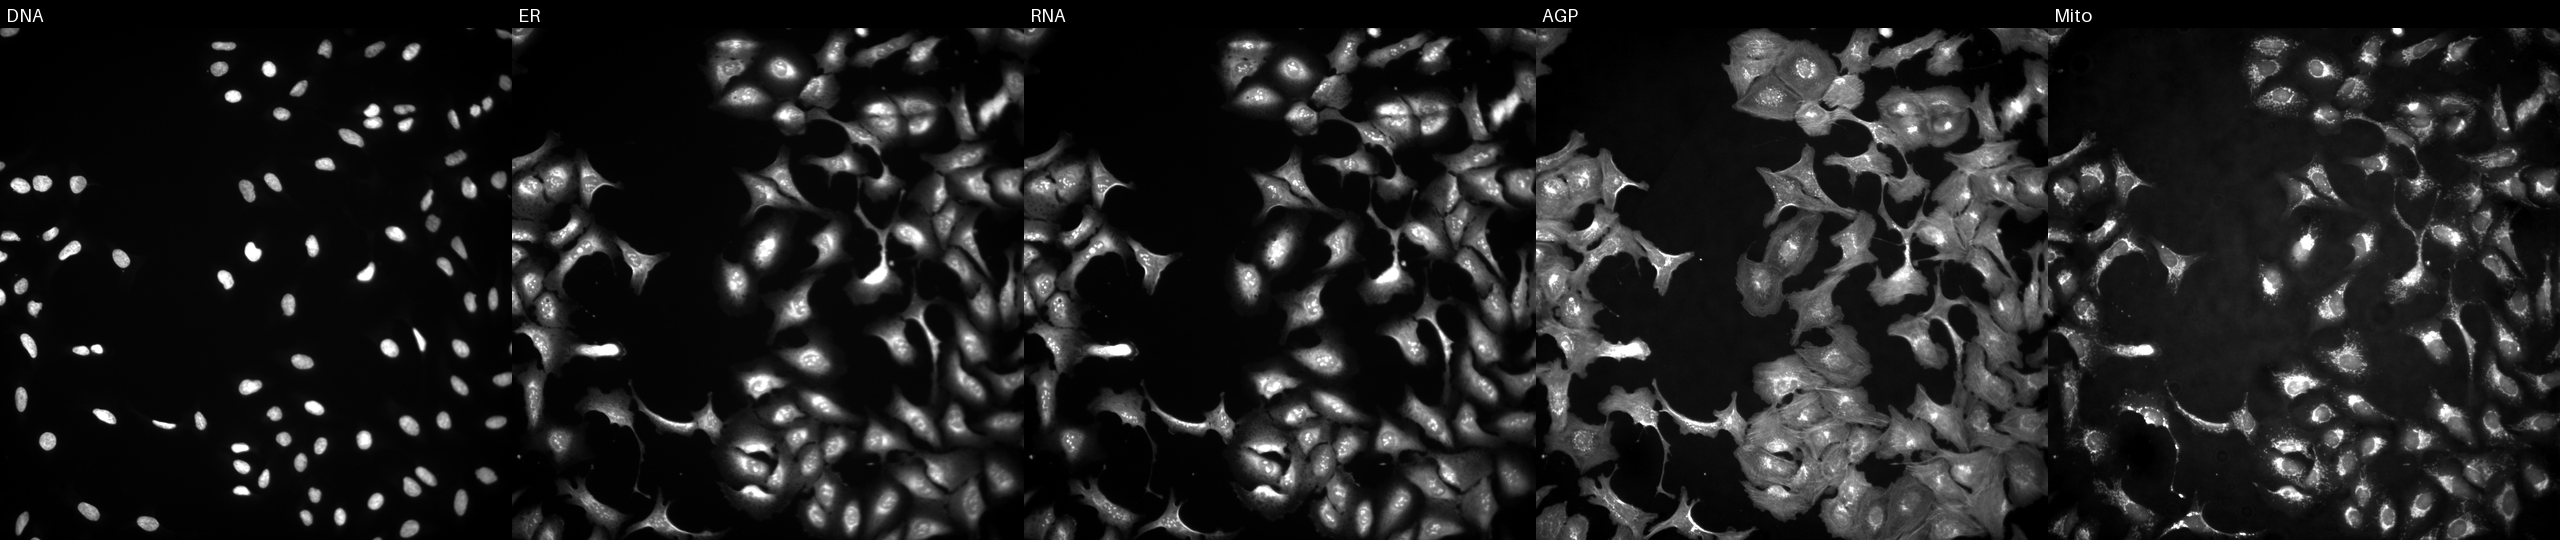
High-content fluorescence microscopy (Cell Painting). Cell line: U2OS. Perturbation: transduced with an ORF construct for DEFB106A. Channels (left→right): DNA, ER, RNA, AGP, and Mito.